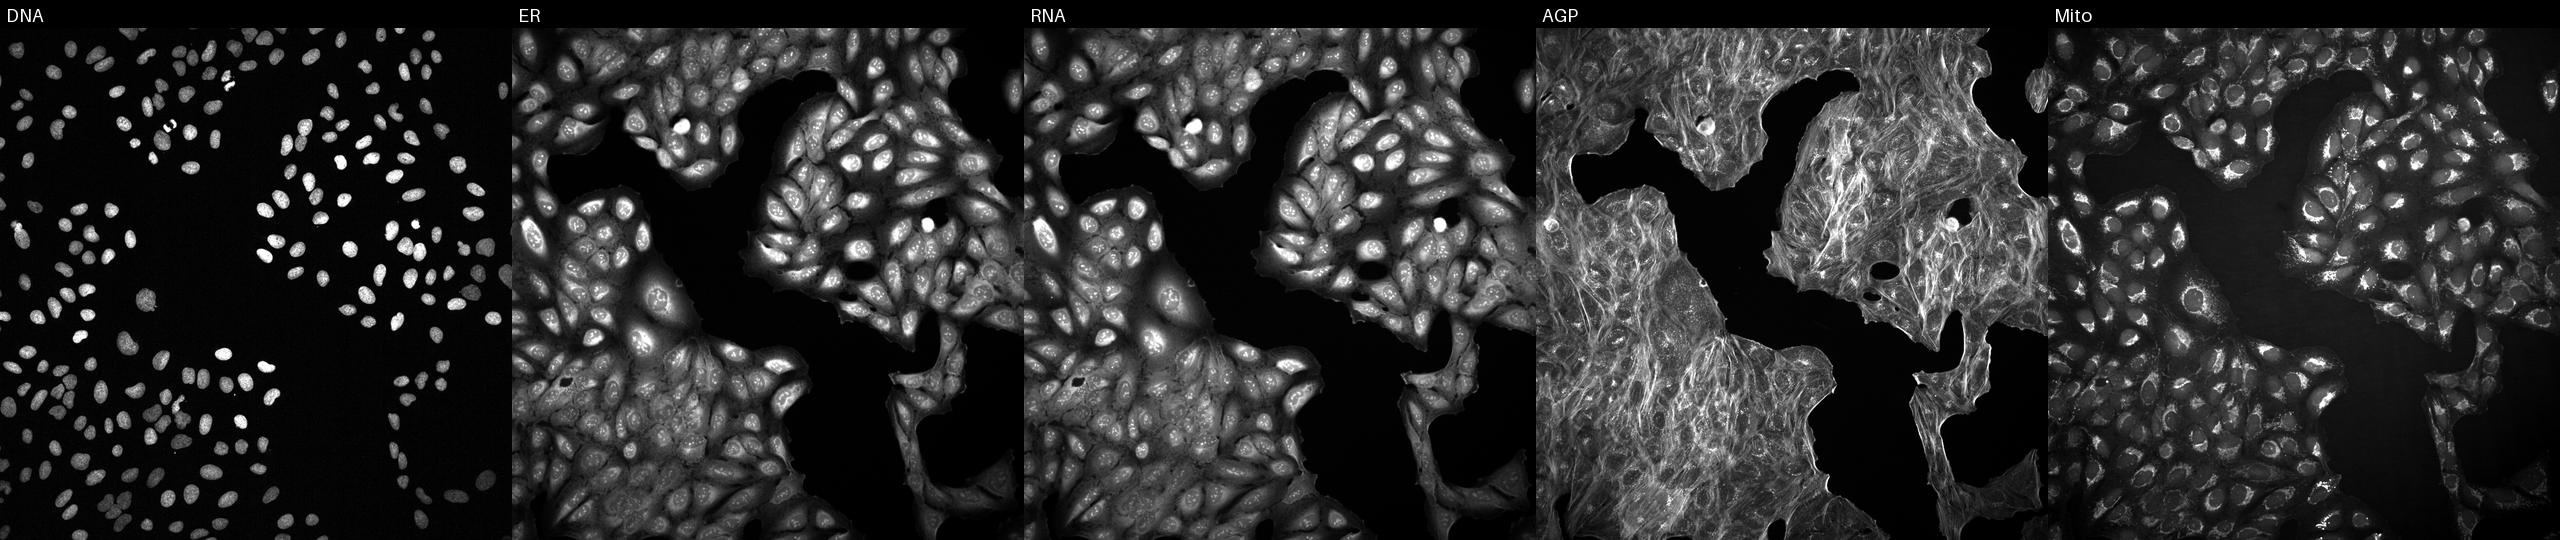
Panels show, left to right, Hoechst 33342, concanavalin A, SYTO 14, phalloidin and WGA, MitoTracker. U2OS osteosarcoma cells with an unidentified perturbation (not annotated in JUMP metadata). Cell Painting assay, JUMP-CP dataset. Source 2, plate 1053601763, well J19.